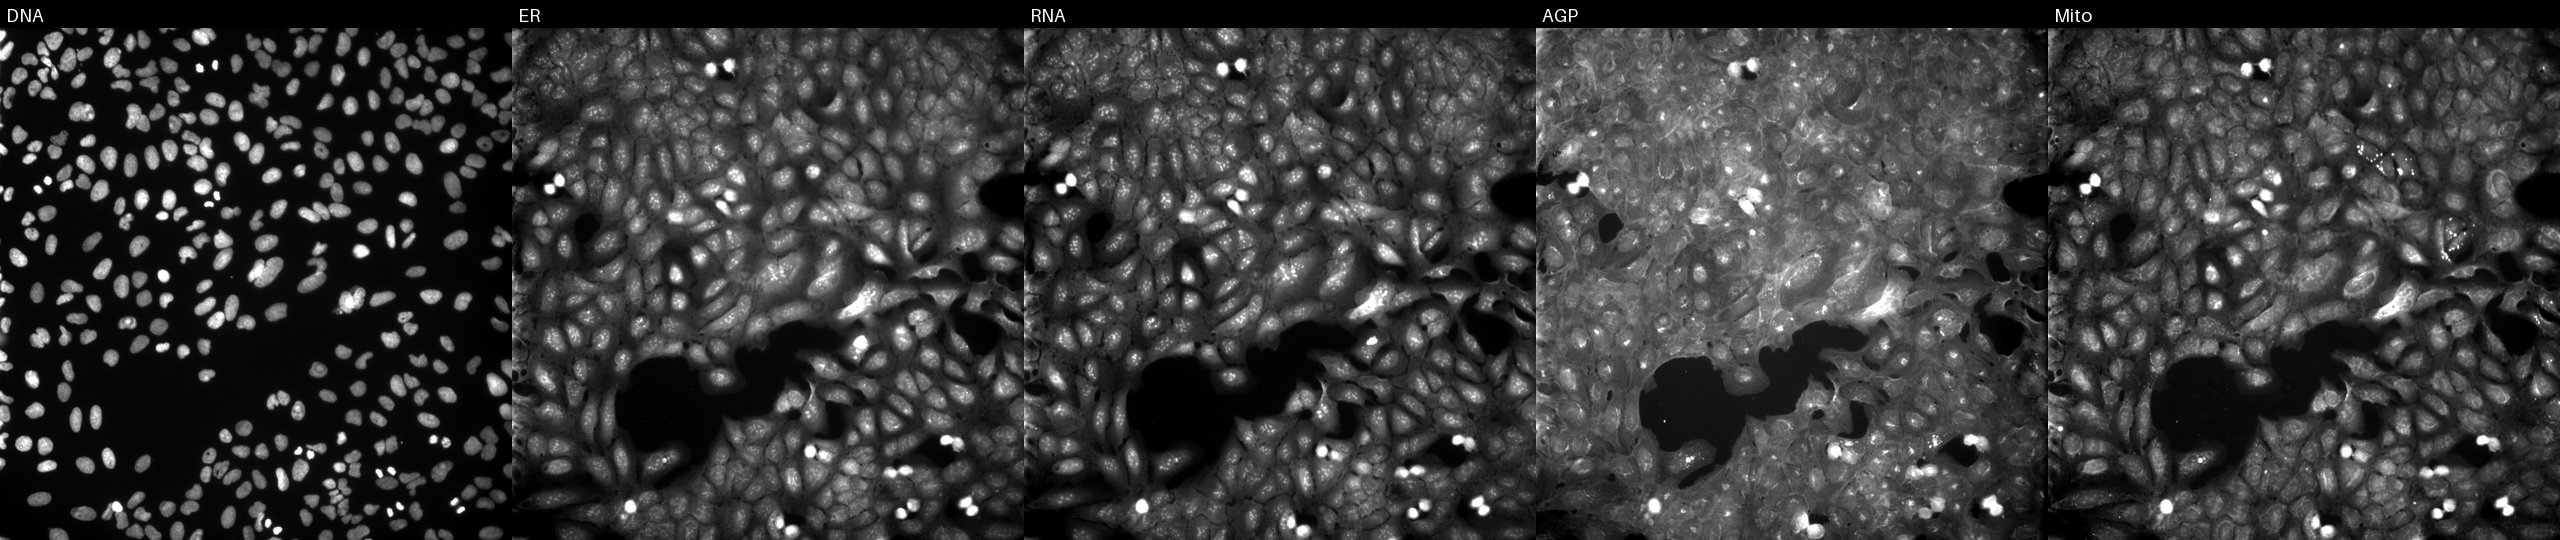
JUMP Cell Painting — COMPOUND plate. U2OS cells perturbed with a small-molecule compound (InChIKey QZVIDIVQEHYYSR-UHFFFAOYSA-N). Panels show, left to right, Hoechst 33342, concanavalin A, SYTO 14, phalloidin and WGA, MitoTracker.